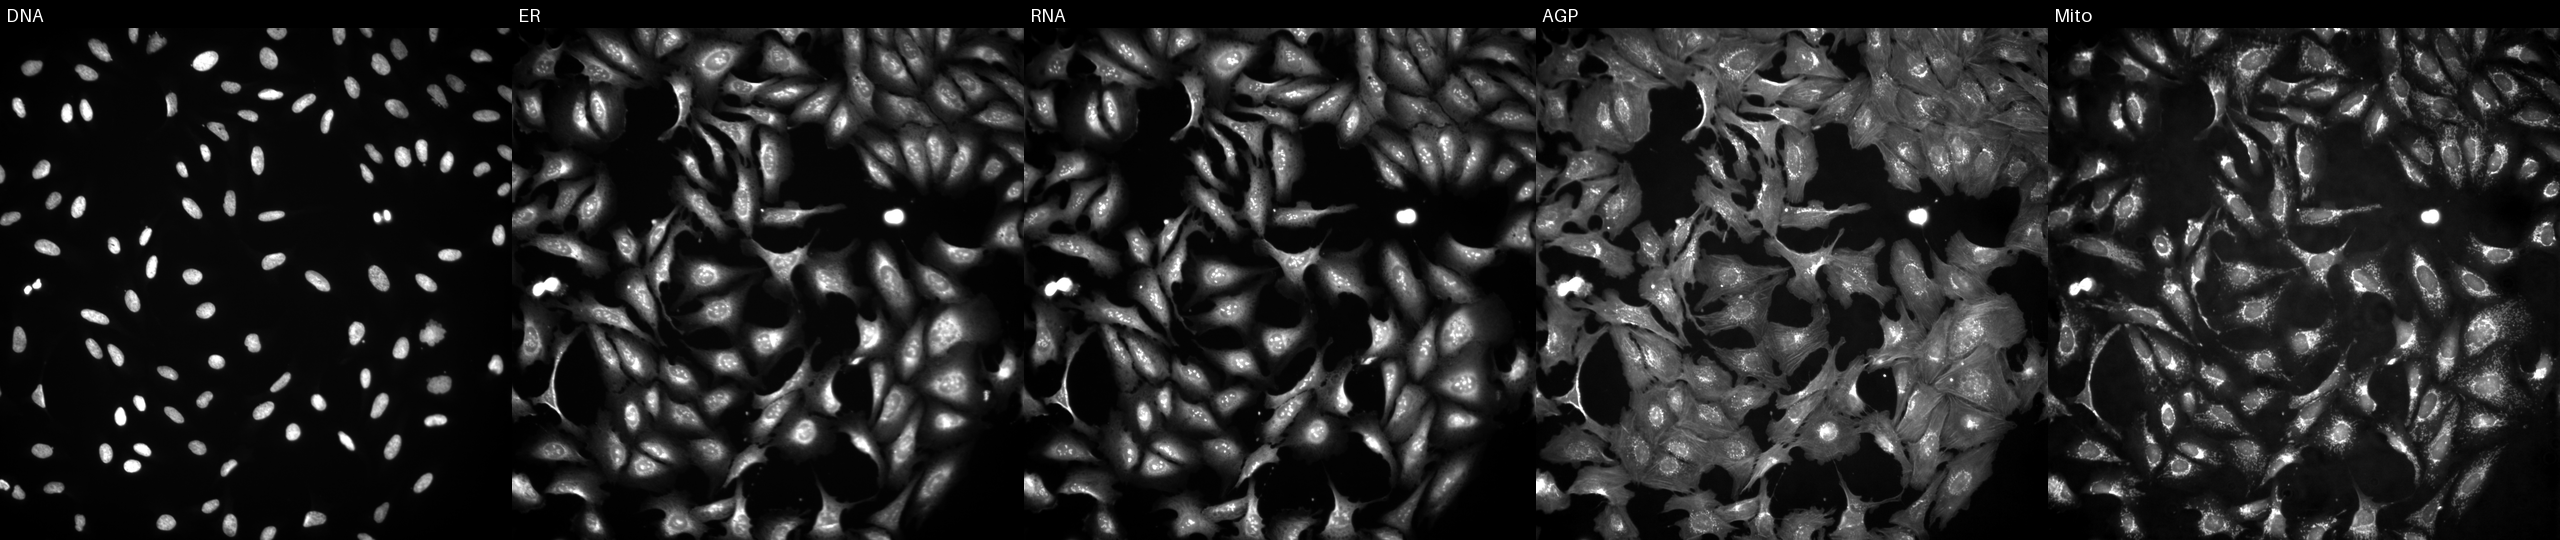
Panels show, left to right, DNA, ER, RNA, AGP, and Mito. U2OS osteosarcoma cells with CDK14 overexpressed (ORF). Cell Painting assay, JUMP-CP dataset. Source 4, plate BR00123945, well A23.